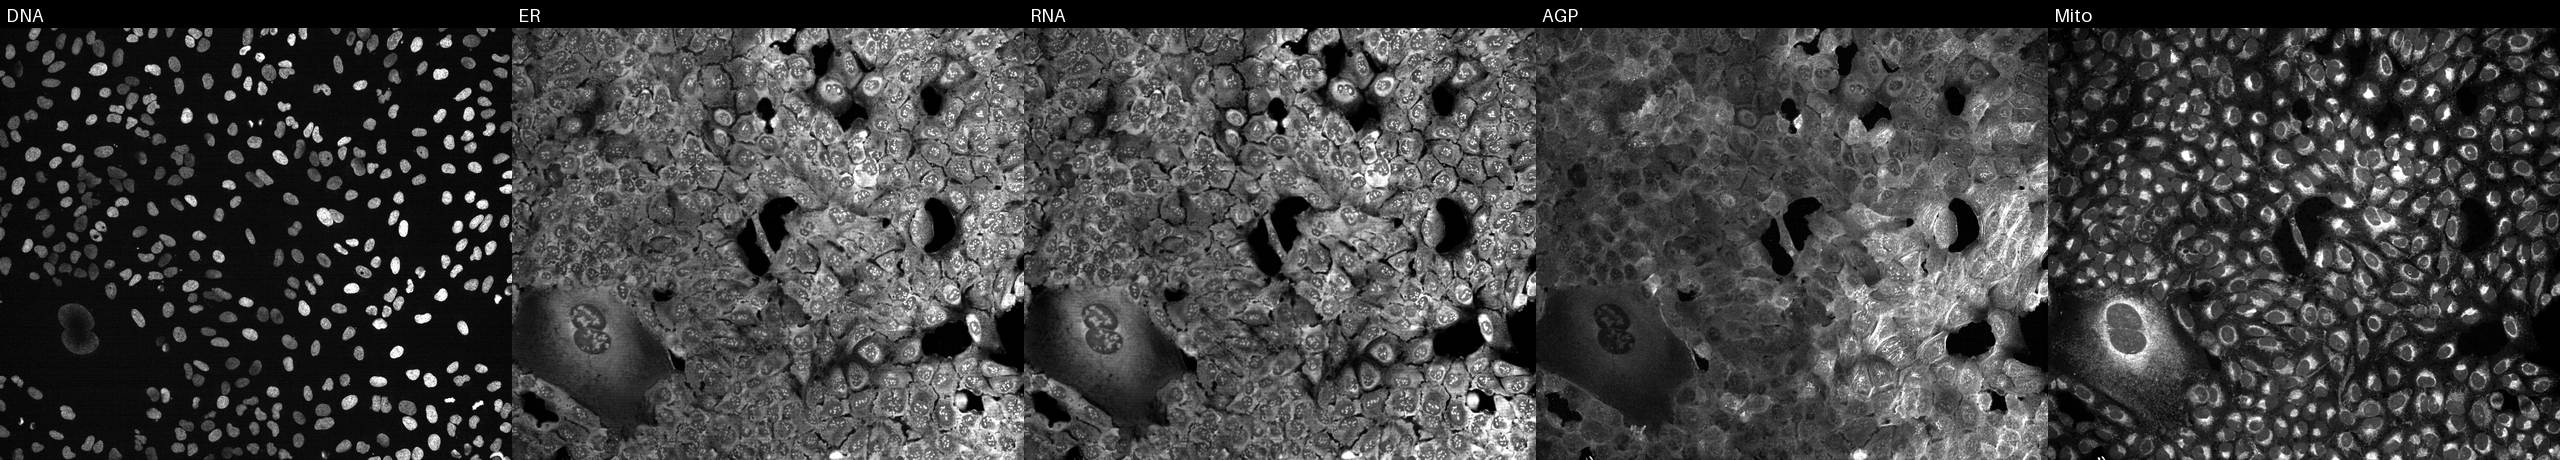
Five-channel Cell Painting image of U2OS cells with GTPBP1 knocked out by CRISPR (JUMP id JCP2022_802970). Channels (left→right): DNA, ER, RNA, AGP, and Mito.